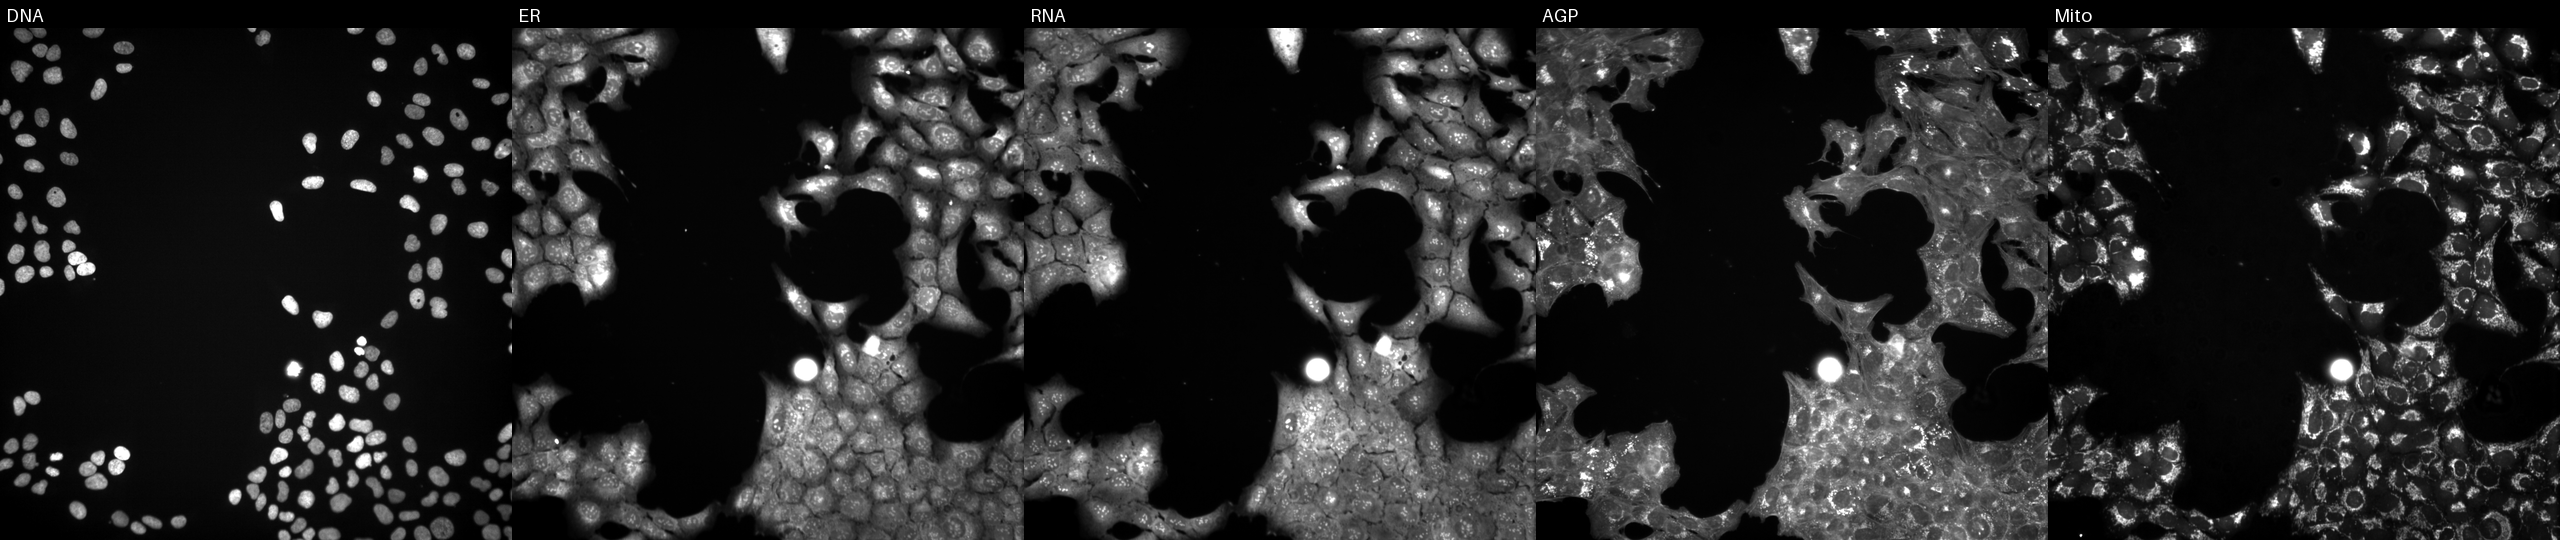
High-content fluorescence microscopy (Cell Painting). Cell line: U2OS. Perturbation: exposed to a small-molecule compound (InChIKey ZYVXTMKTGDARKR-UHFFFAOYSA-N) (JUMP id JCP2022_116560). Channels (left→right): DNA (nuclei); ER (endoplasmic reticulum); RNA (nucleoli and cytoplasmic RNA); AGP (actin cytoskeleton, Golgi, and plasma membrane); Mito (mitochondria).